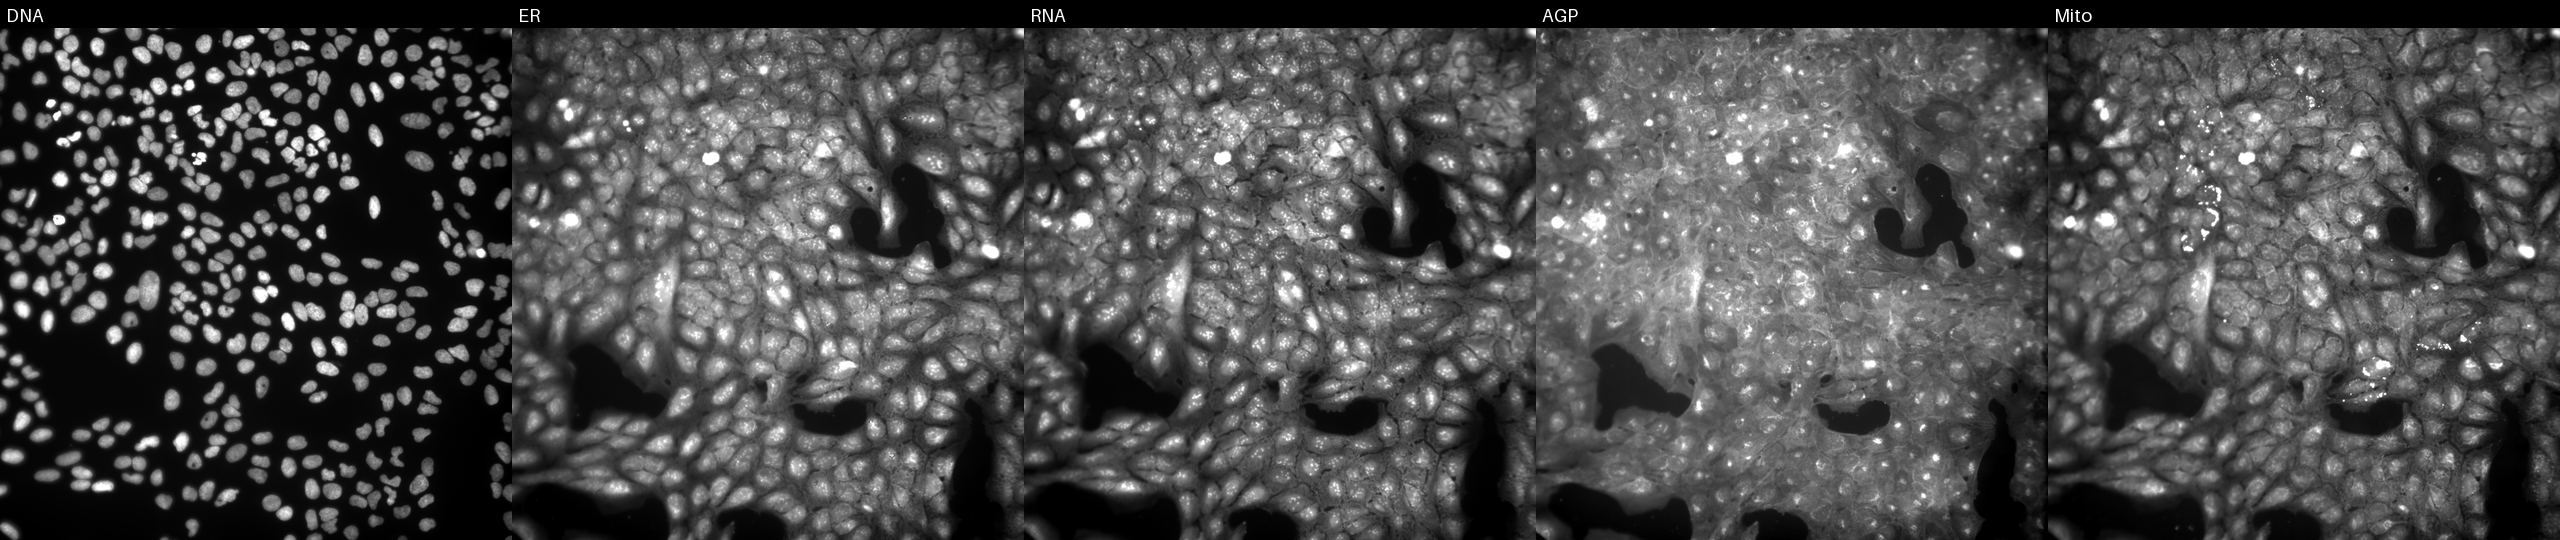
JUMP Cell Painting — COMPOUND plate. U2OS cells treated with a small-molecule compound (InChIKey IHPGZDZOETZKGR-UHFFFAOYSA-N) (JUMP id JCP2022_035117). The five panels, left to right, show DNA (nuclei); ER (endoplasmic reticulum); RNA (nucleoli and cytoplasmic RNA); AGP (actin cytoskeleton, Golgi, and plasma membrane); Mito (mitochondria). Source 9, plate GR00003382, well I46.